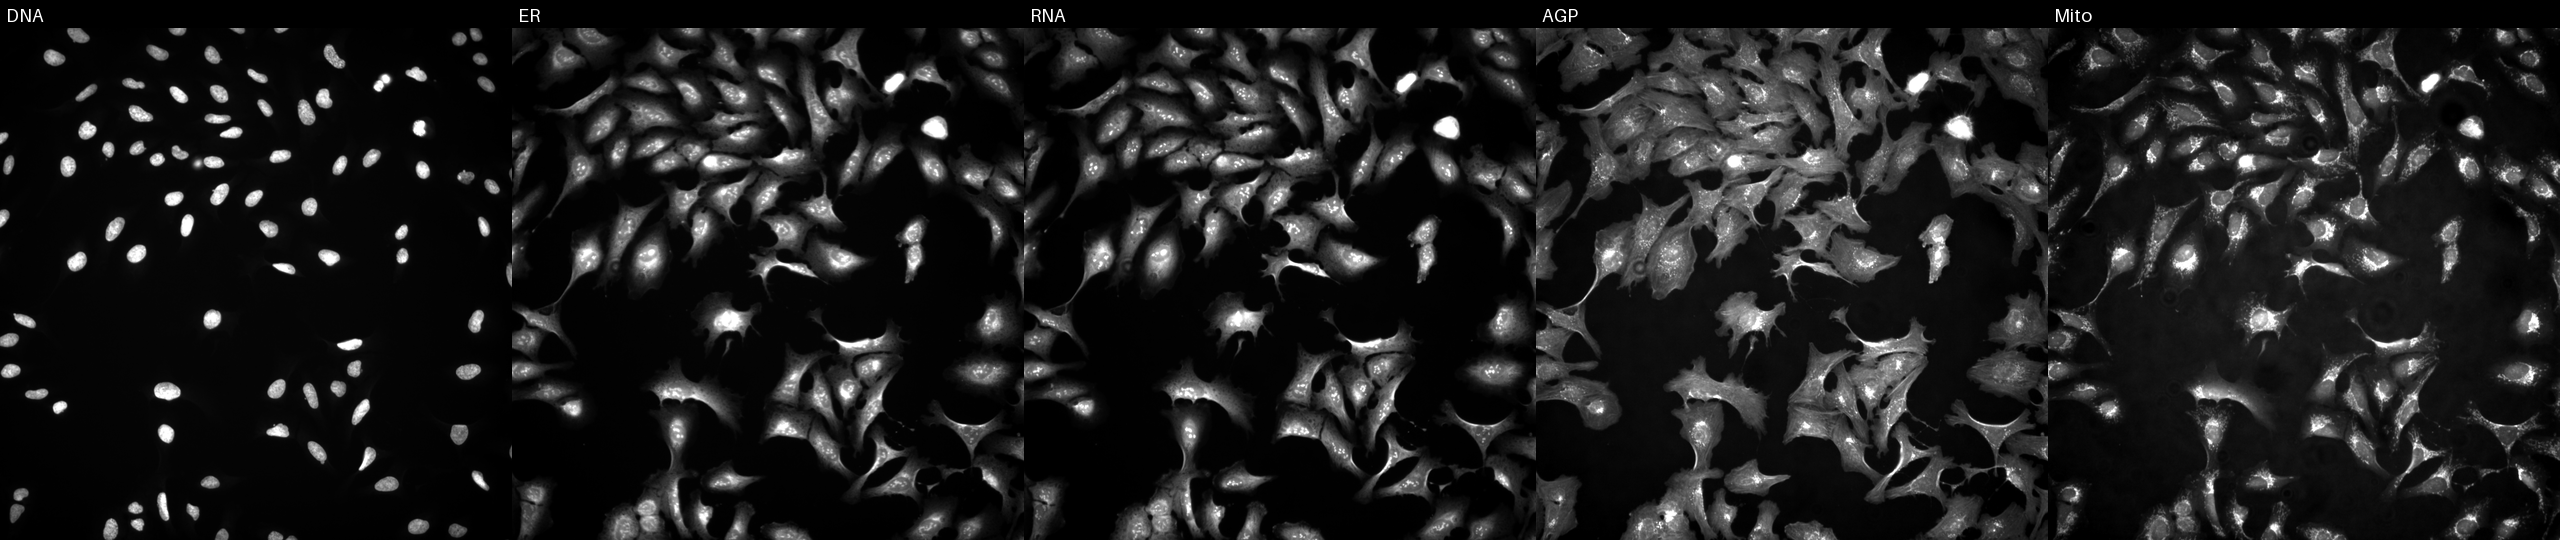
High-content fluorescence microscopy (Cell Painting). Cell line: U2OS. Perturbation: overexpressing STRADB via ORF transduction (JUMP id JCP2022_907977). Panels show, left to right, DNA, ER, RNA, AGP, and Mito.